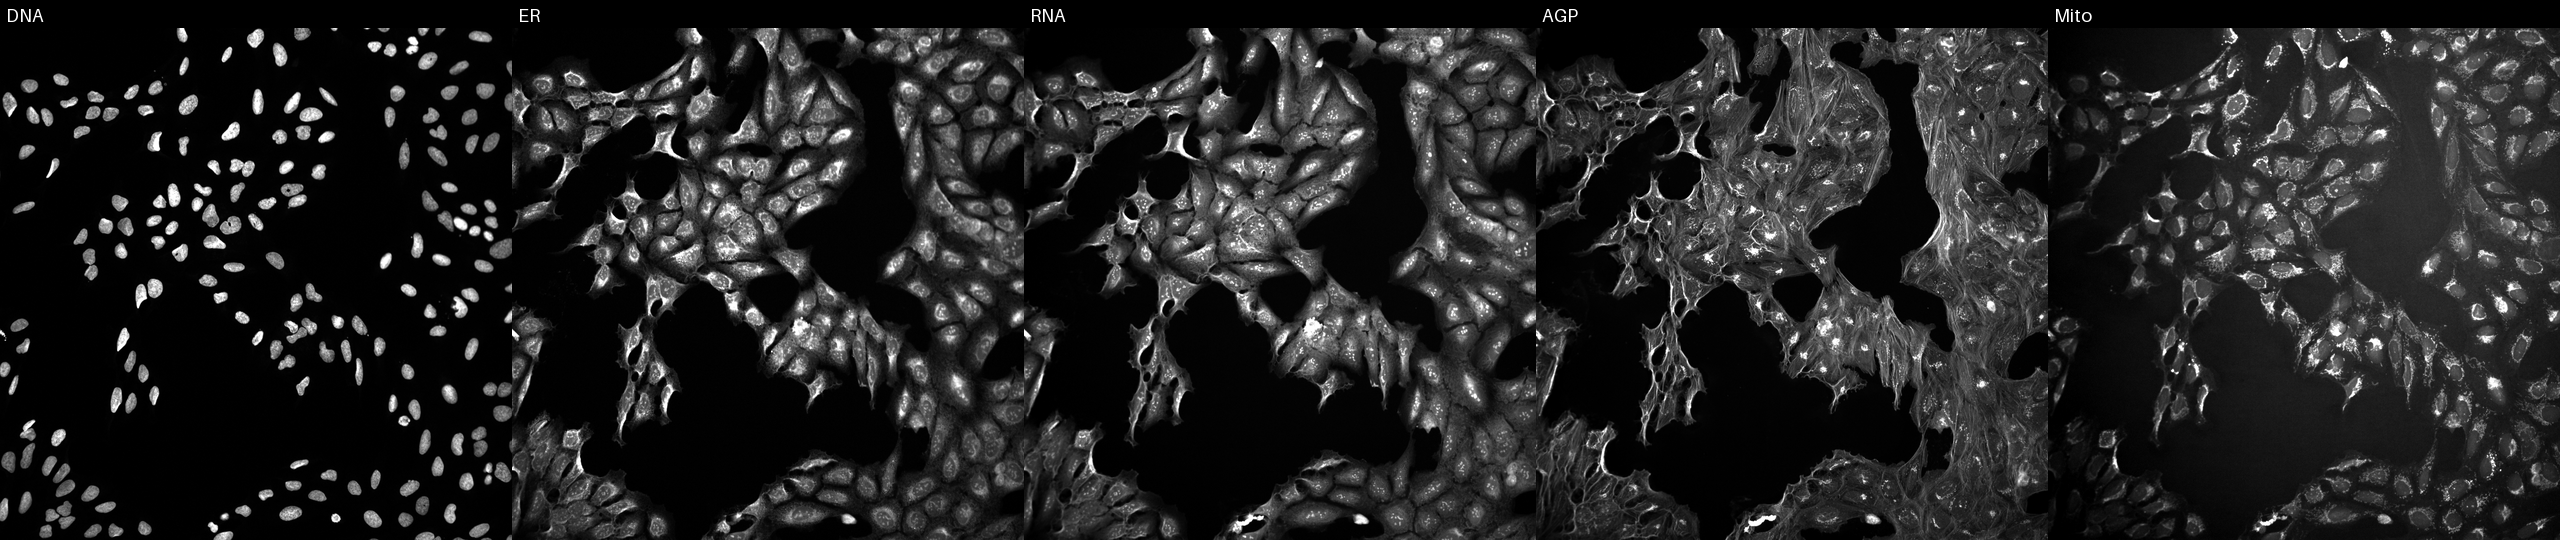
U2OS cells, Cell Painting assay, perturbed with a small-molecule compound (InChIKey KMKWLRXYMCHEQH-UHFFFAOYSA-N) (JUMP id JCP2022_045563). From left to right: DNA (nuclei); ER (endoplasmic reticulum); RNA (nucleoli and cytoplasmic RNA); AGP (actin cytoskeleton, Golgi, and plasma membrane); Mito (mitochondria). Each panel is percentile-stretched 16-bit fluorescence. Source 10, plate Dest210531-152324, well H19.